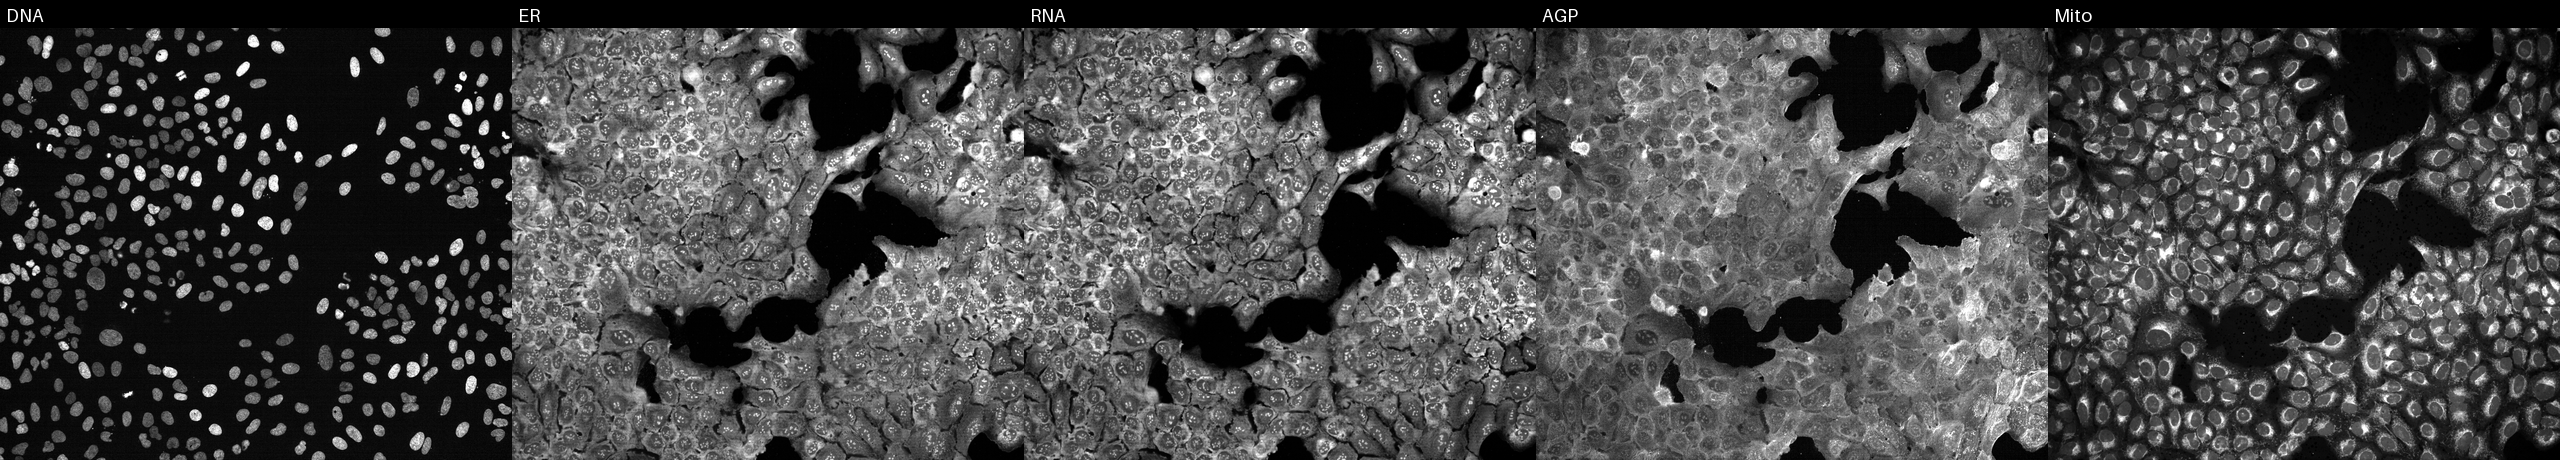
U2OS cells, Cell Painting assay, following CRISPR knockout of PLOD2 (JUMP id JCP2022_805270). Channels (left→right): DNA (nuclei); ER (endoplasmic reticulum); RNA (nucleoli and cytoplasmic RNA); AGP (actin cytoskeleton, Golgi, and plasma membrane); Mito (mitochondria). Each panel is percentile-stretched 16-bit fluorescence. Source 13, plate CP-CC9-R2-02, well F07.